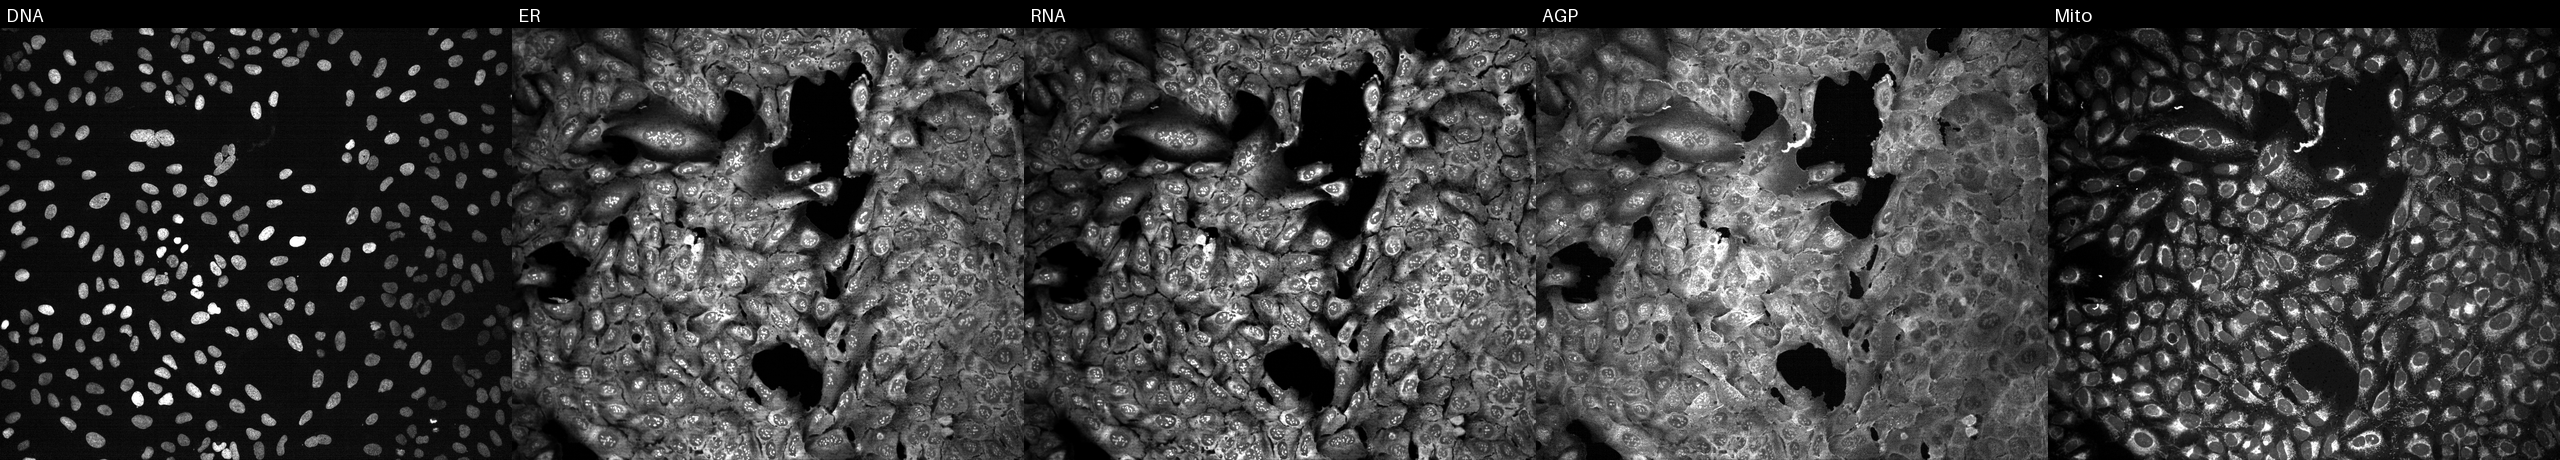
High-content fluorescence microscopy (Cell Painting). Cell line: U2OS. Perturbation: with SLC23A3 knocked out by CRISPR (JUMP id JCP2022_806433). From left to right: DNA (nuclei); ER (endoplasmic reticulum); RNA (nucleoli and cytoplasmic RNA); AGP (actin cytoskeleton, Golgi, and plasma membrane); Mito (mitochondria). Source 13, plate CP-CC9-R3-01, well C22.